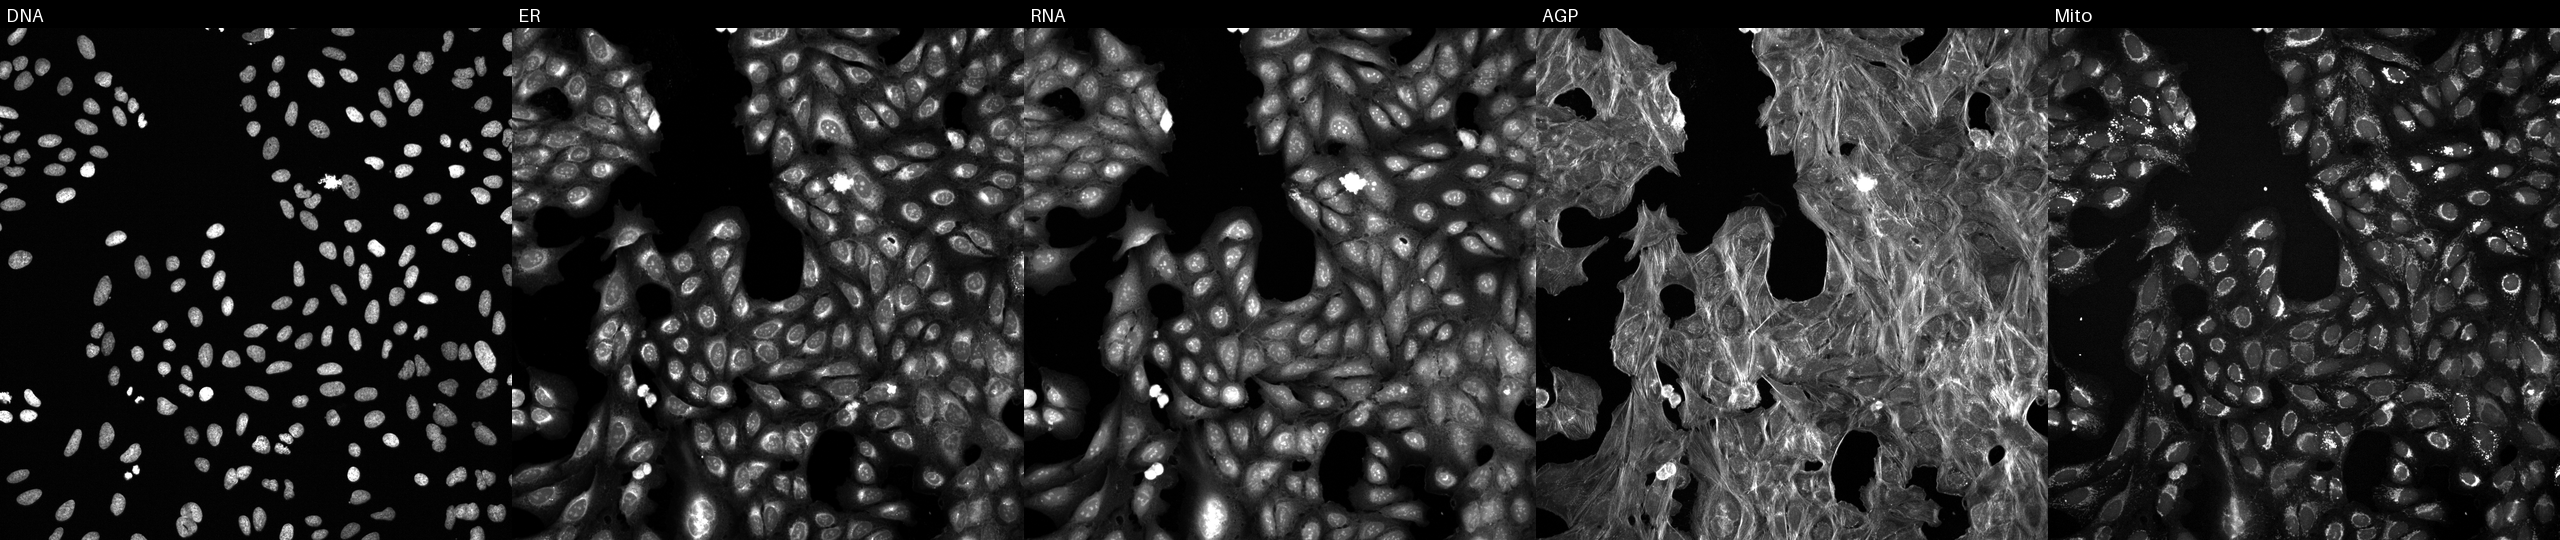
JUMP Cell Painting — TARGET2 plate. U2OS cells exposed to a small-molecule compound (InChIKey LQERMDXPGNOJCT-UHFFFAOYSA-N). From left to right: DNA (nuclei); ER (endoplasmic reticulum); RNA (nucleoli and cytoplasmic RNA); AGP (actin cytoskeleton, Golgi, and plasma membrane); Mito (mitochondria). Source 6, plate 110000293081, well I06.